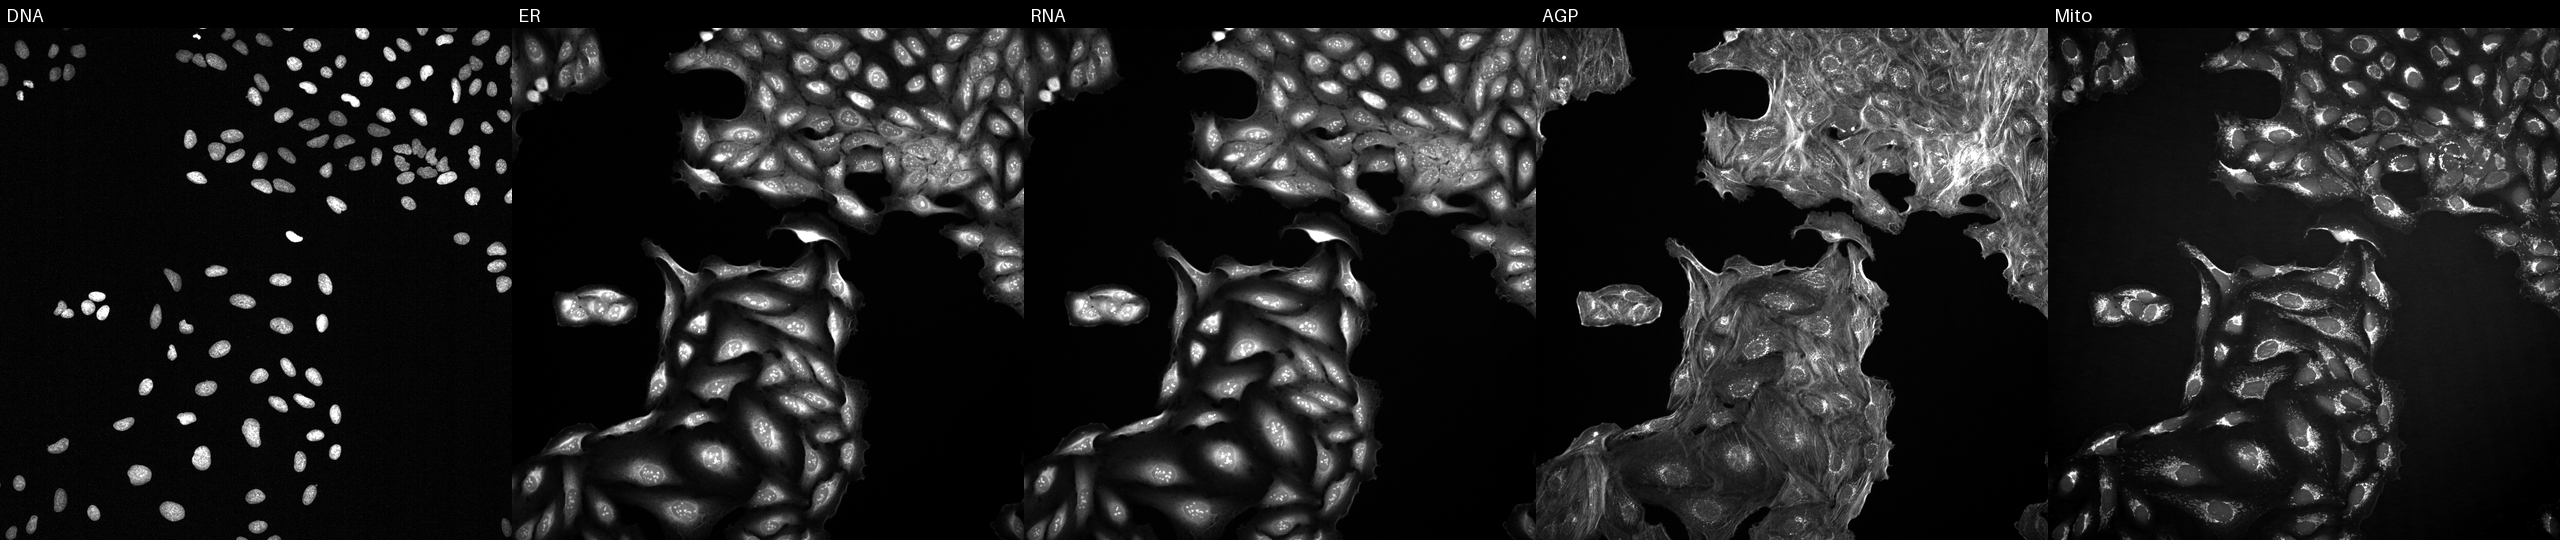
This image strip shows the five Cell Painting channels for a single field of U2OS cells perturbed with a small-molecule compound (InChIKey KFAKESMKRPNZTM-UHFFFAOYSA-N). Channels (left→right): Hoechst 33342, concanavalin A, SYTO 14, phalloidin and WGA, MitoTracker. Source 2, plate 1053600674, well C23.